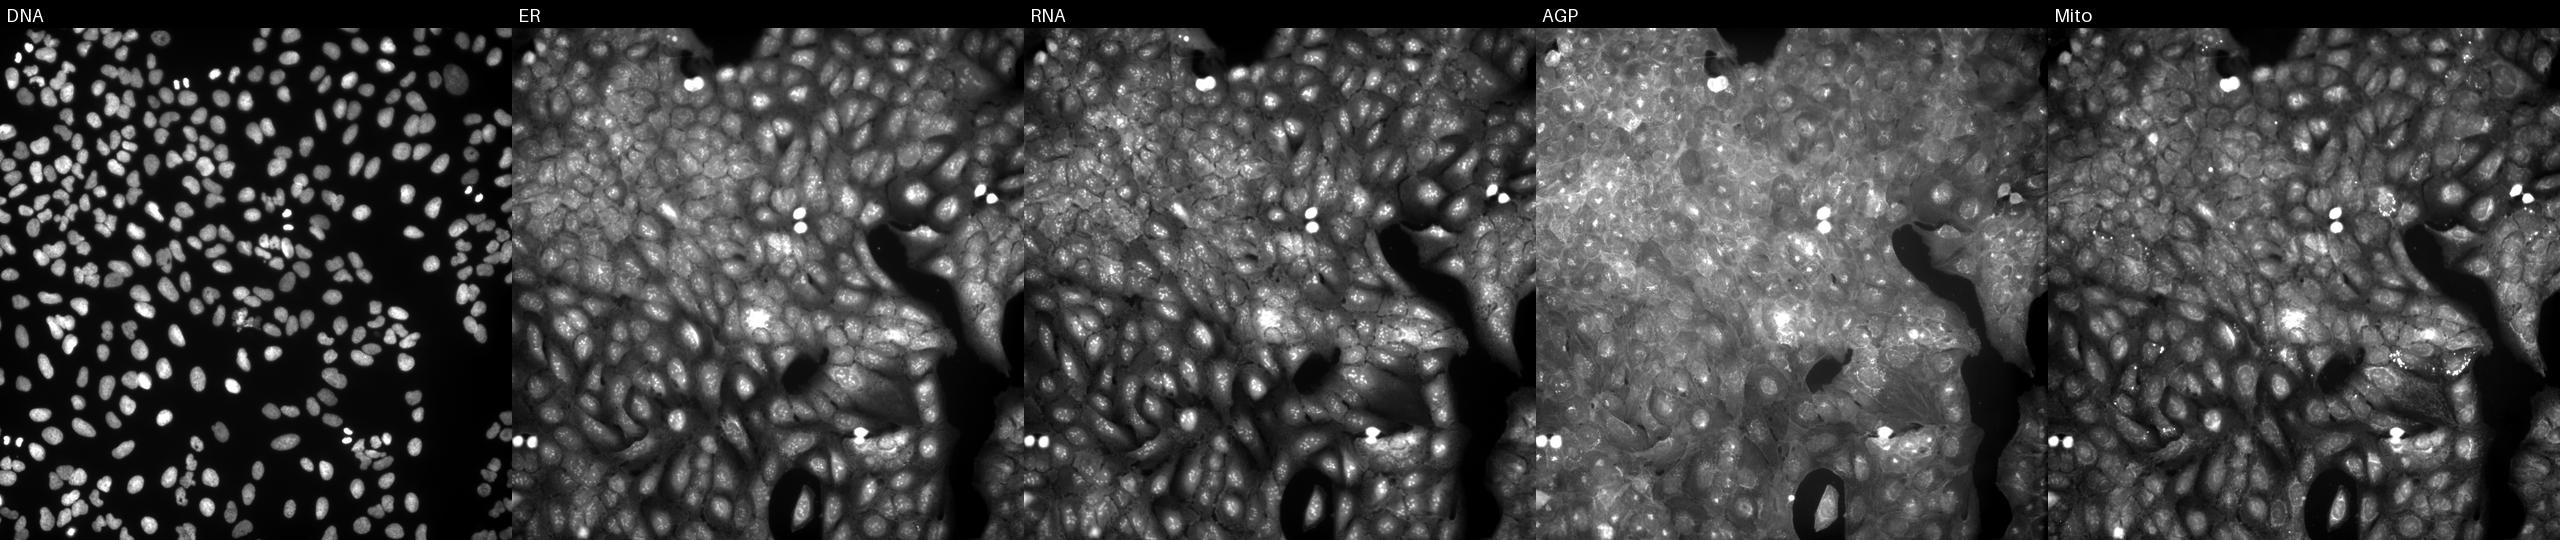
This image strip shows the five Cell Painting channels for a single field of U2OS cells treated with a small-molecule compound (InChIKey ZGBSFGYLPBIQHZ-UHFFFAOYSA-N). Panels show, left to right, DNA (nuclei); ER (endoplasmic reticulum); RNA (nucleoli and cytoplasmic RNA); AGP (actin cytoskeleton, Golgi, and plasma membrane); Mito (mitochondria). Source 9, plate GR00003381, well X28.